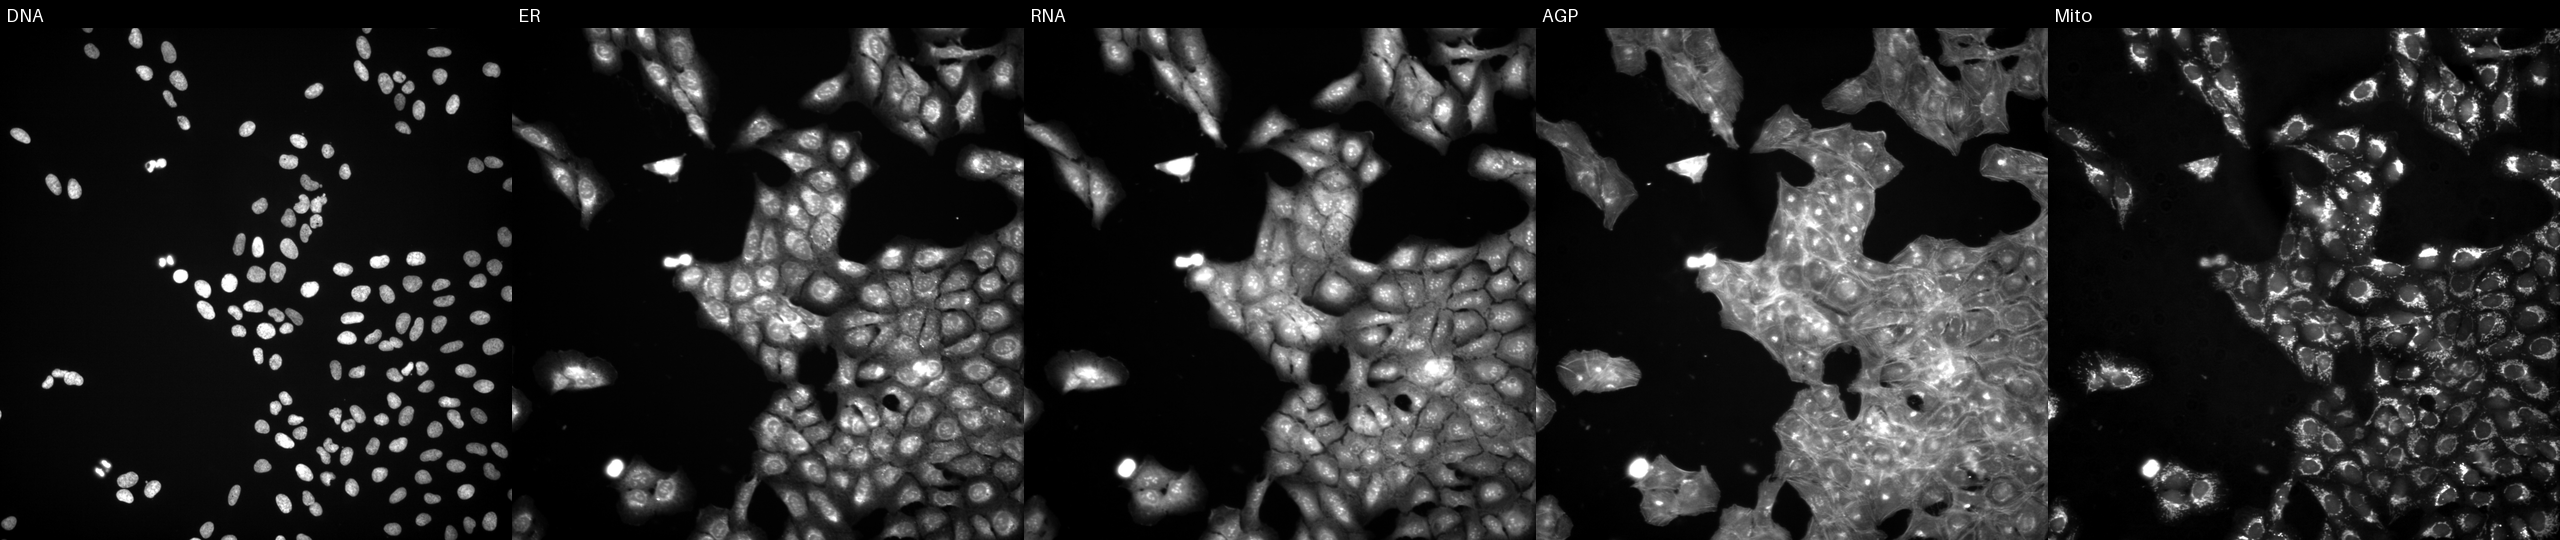
U2OS cells, Cell Painting assay, exposed to a small-molecule compound. Channels (left→right): Hoechst 33342, concanavalin A, SYTO 14, phalloidin and WGA, MitoTracker. Each panel is percentile-stretched 16-bit fluorescence.